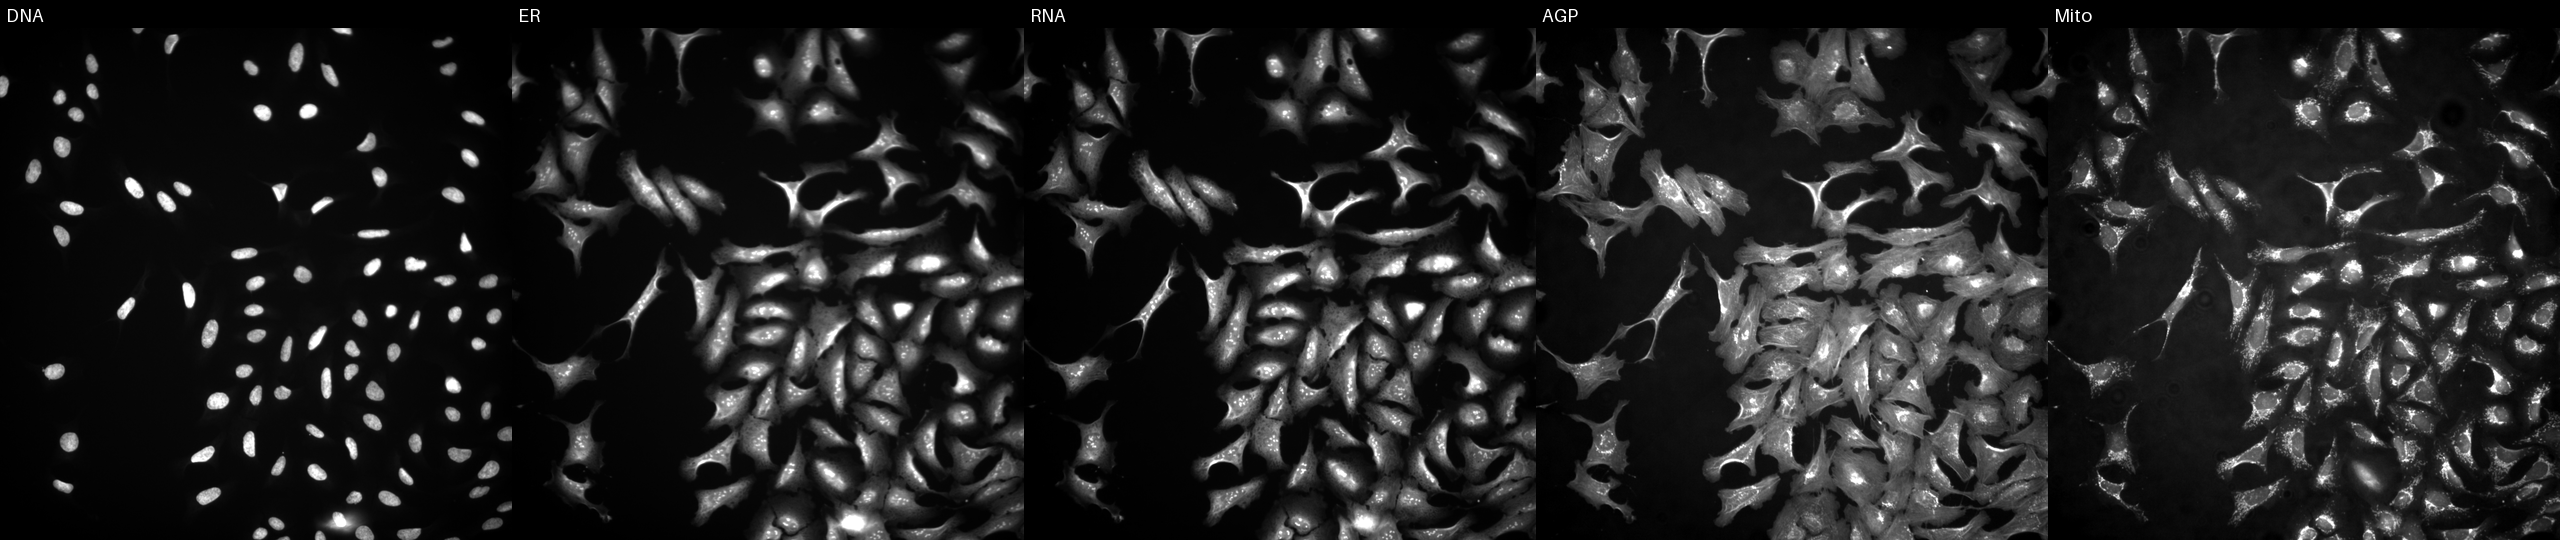
Five-channel Cell Painting image of U2OS cells with SPRY1 overexpressed (ORF) (JUMP id JCP2022_902223). Panels show, left to right, DNA (nuclei); ER (endoplasmic reticulum); RNA (nucleoli and cytoplasmic RNA); AGP (actin cytoskeleton, Golgi, and plasma membrane); Mito (mitochondria).